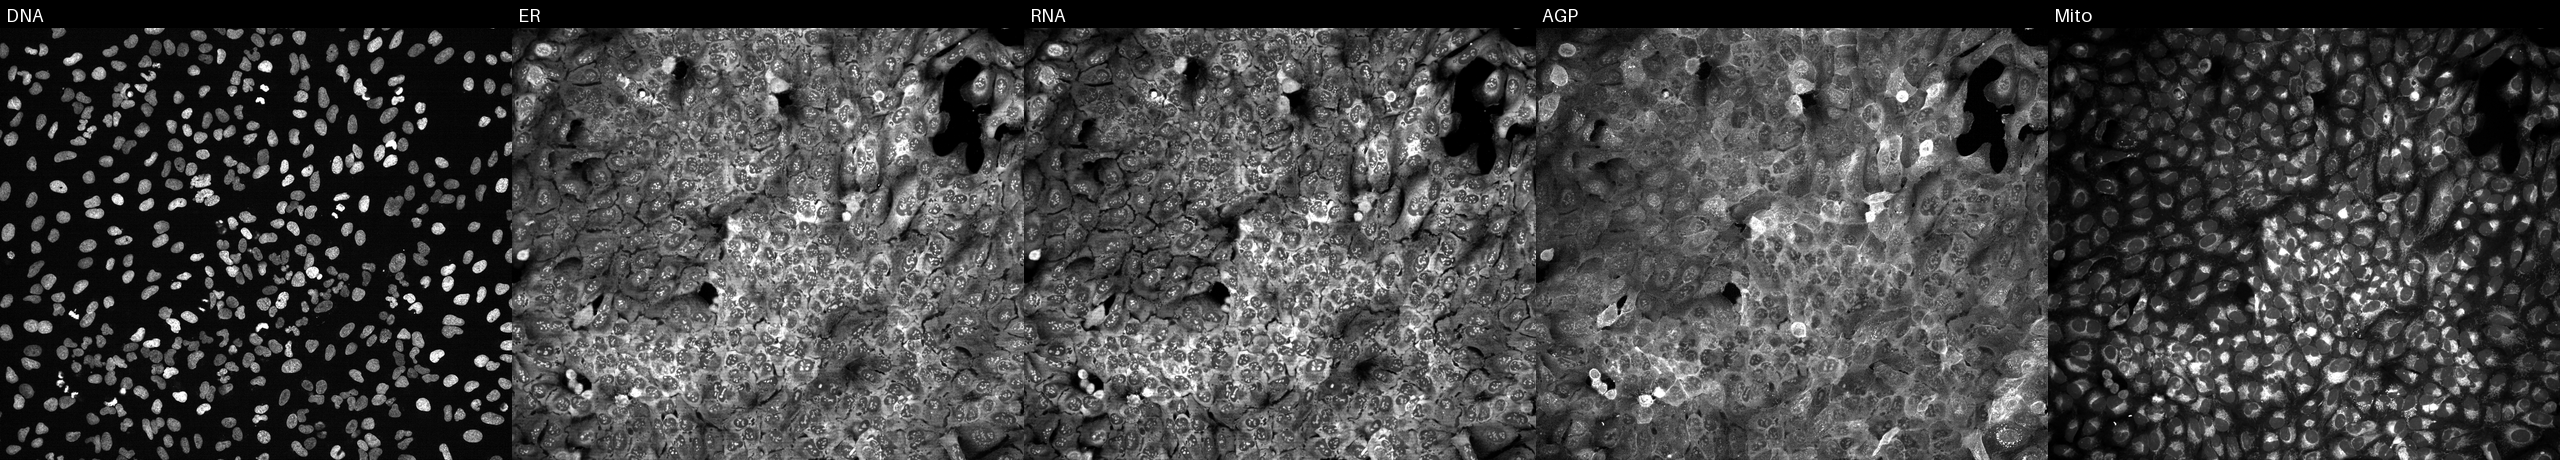
U2OS cells, Cell Painting assay, with GAPDHS knocked out by CRISPR (JUMP id JCP2022_802610). The five panels, left to right, show DNA (nuclei); ER (endoplasmic reticulum); RNA (nucleoli and cytoplasmic RNA); AGP (actin cytoskeleton, Golgi, and plasma membrane); Mito (mitochondria). Each panel is percentile-stretched 16-bit fluorescence.